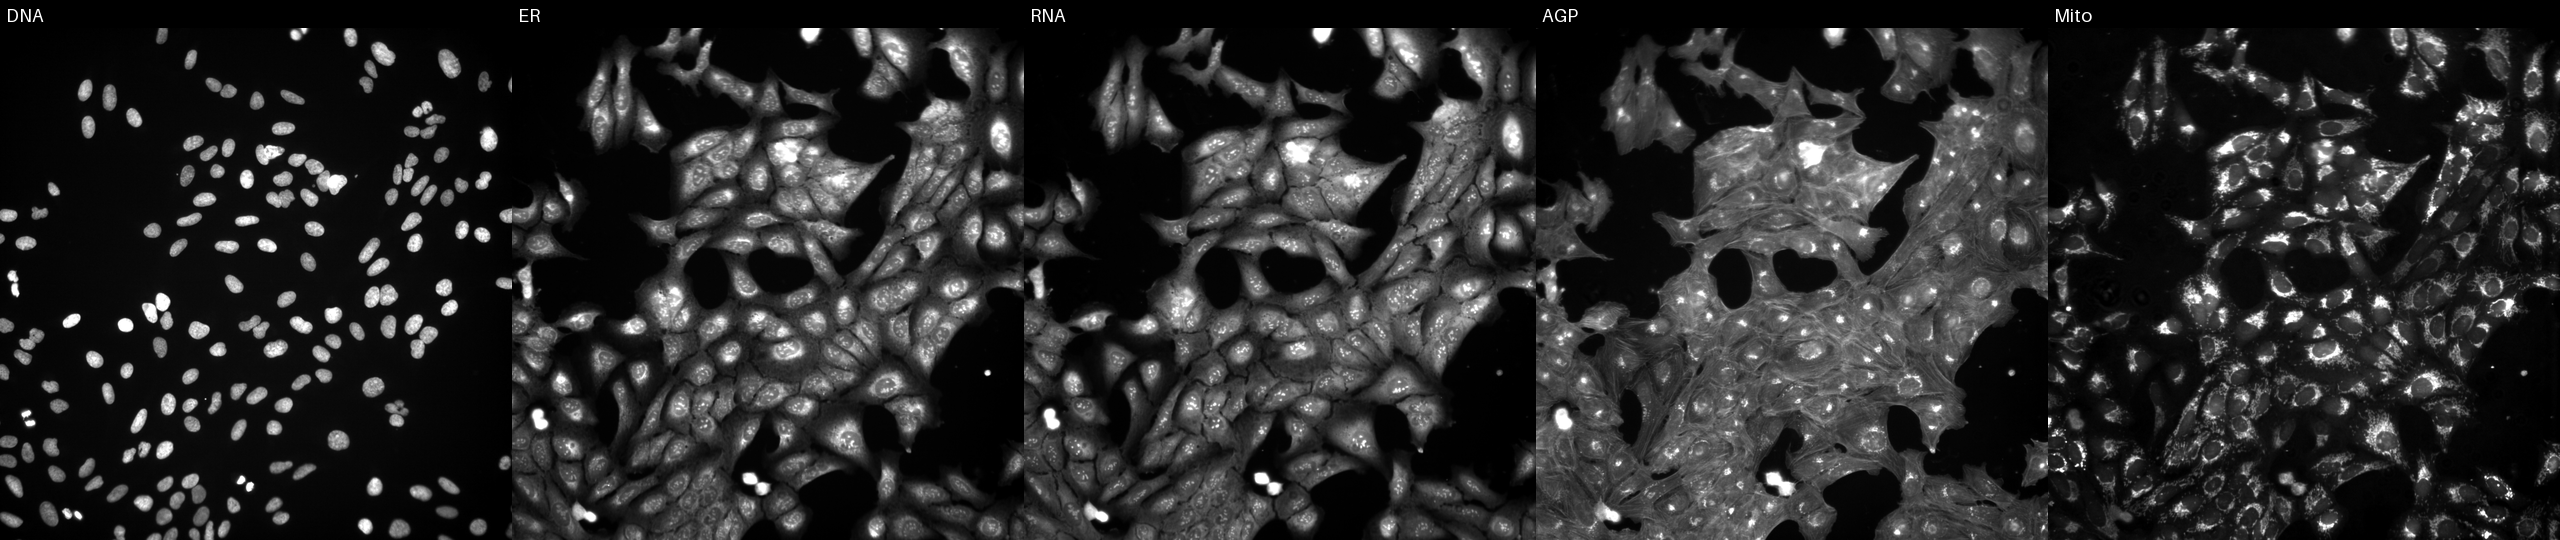
U2OS cells, Cell Painting assay, exposed to a small-molecule compound (InChIKey JXXWKPCJCMEADV-UHFFFAOYSA-N). Panels show, left to right, Hoechst 33342, concanavalin A, SYTO 14, phalloidin and WGA, MitoTracker. Each panel is percentile-stretched 16-bit fluorescence.